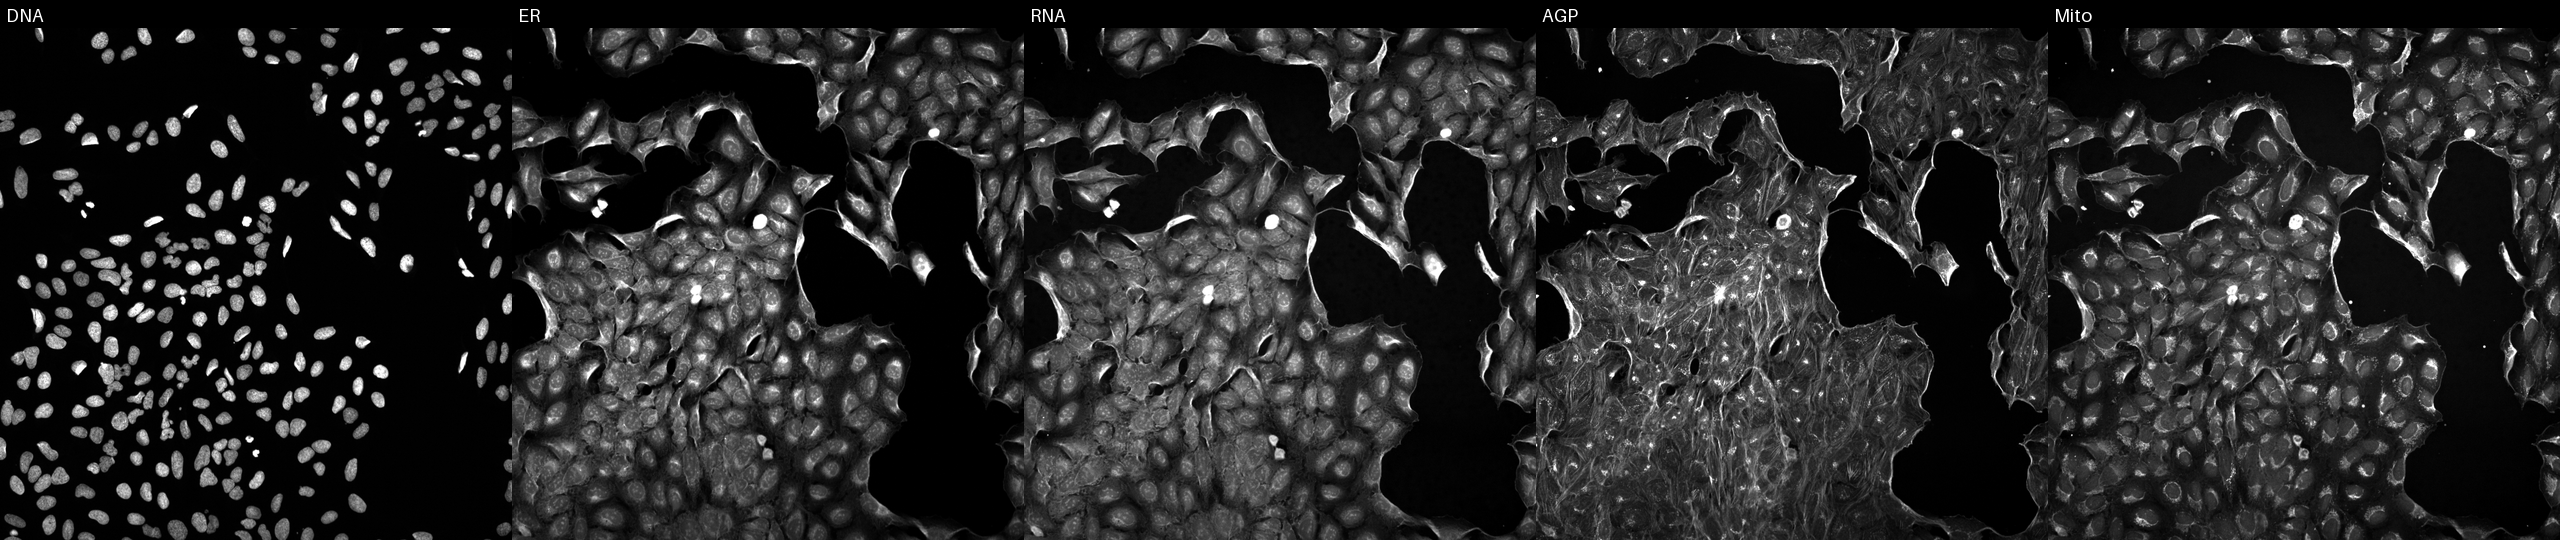
U2OS cells, Cell Painting assay, treated with DMSO vehicle only (negative control). The five panels, left to right, show DNA, ER, RNA, AGP, and Mito. Each panel is percentile-stretched 16-bit fluorescence.